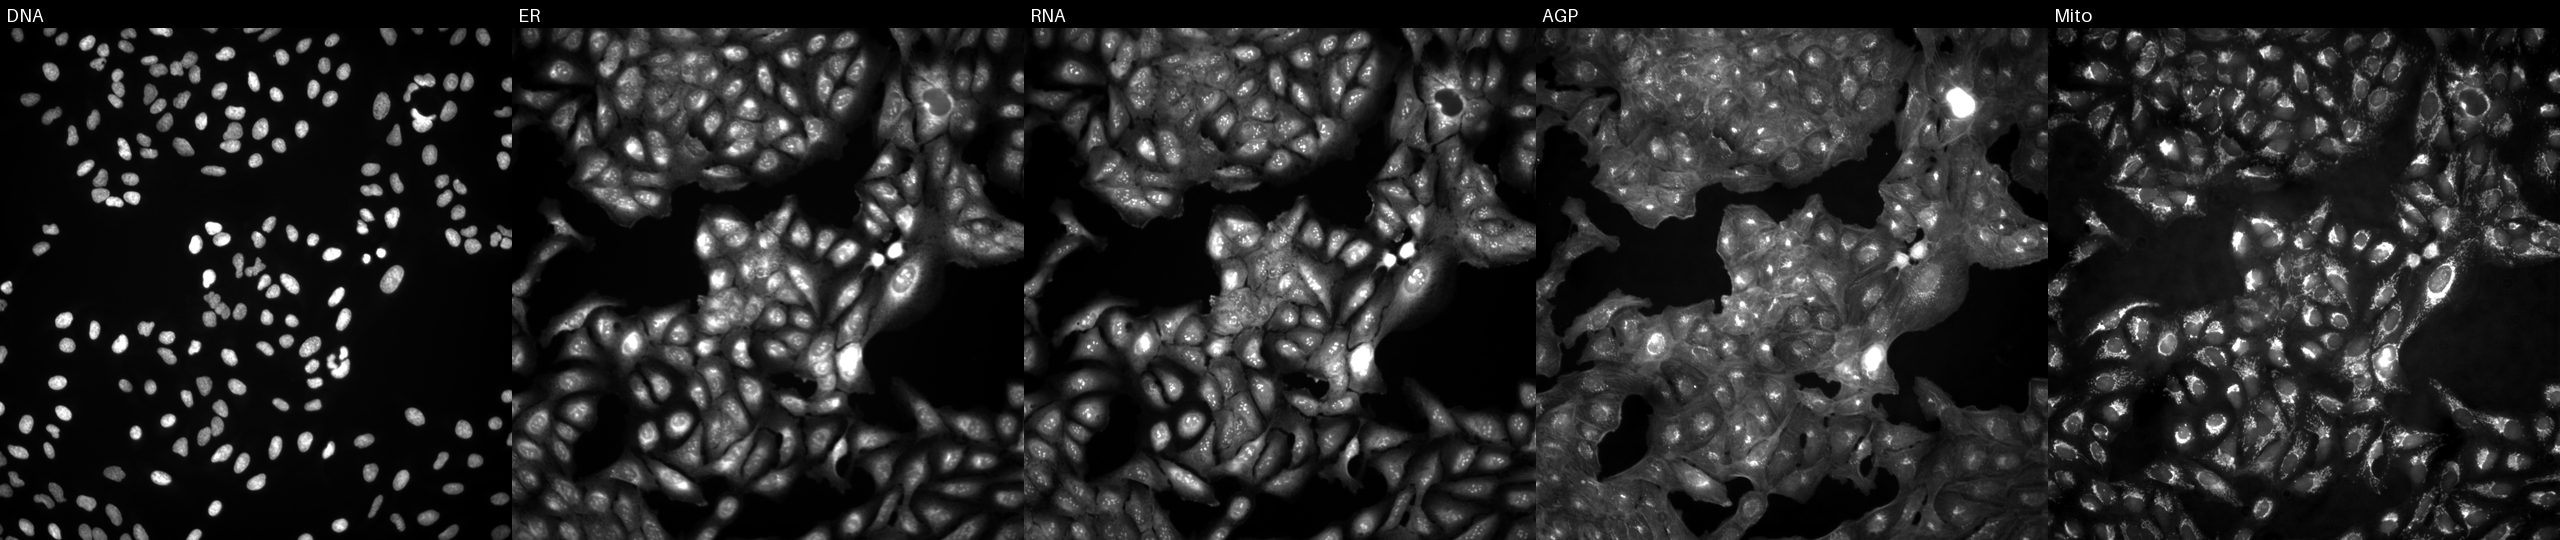
Five-channel Cell Painting image of U2OS cells in an empty control well (no perturbation). Panels show, left to right, DNA, ER, RNA, AGP, and Mito.